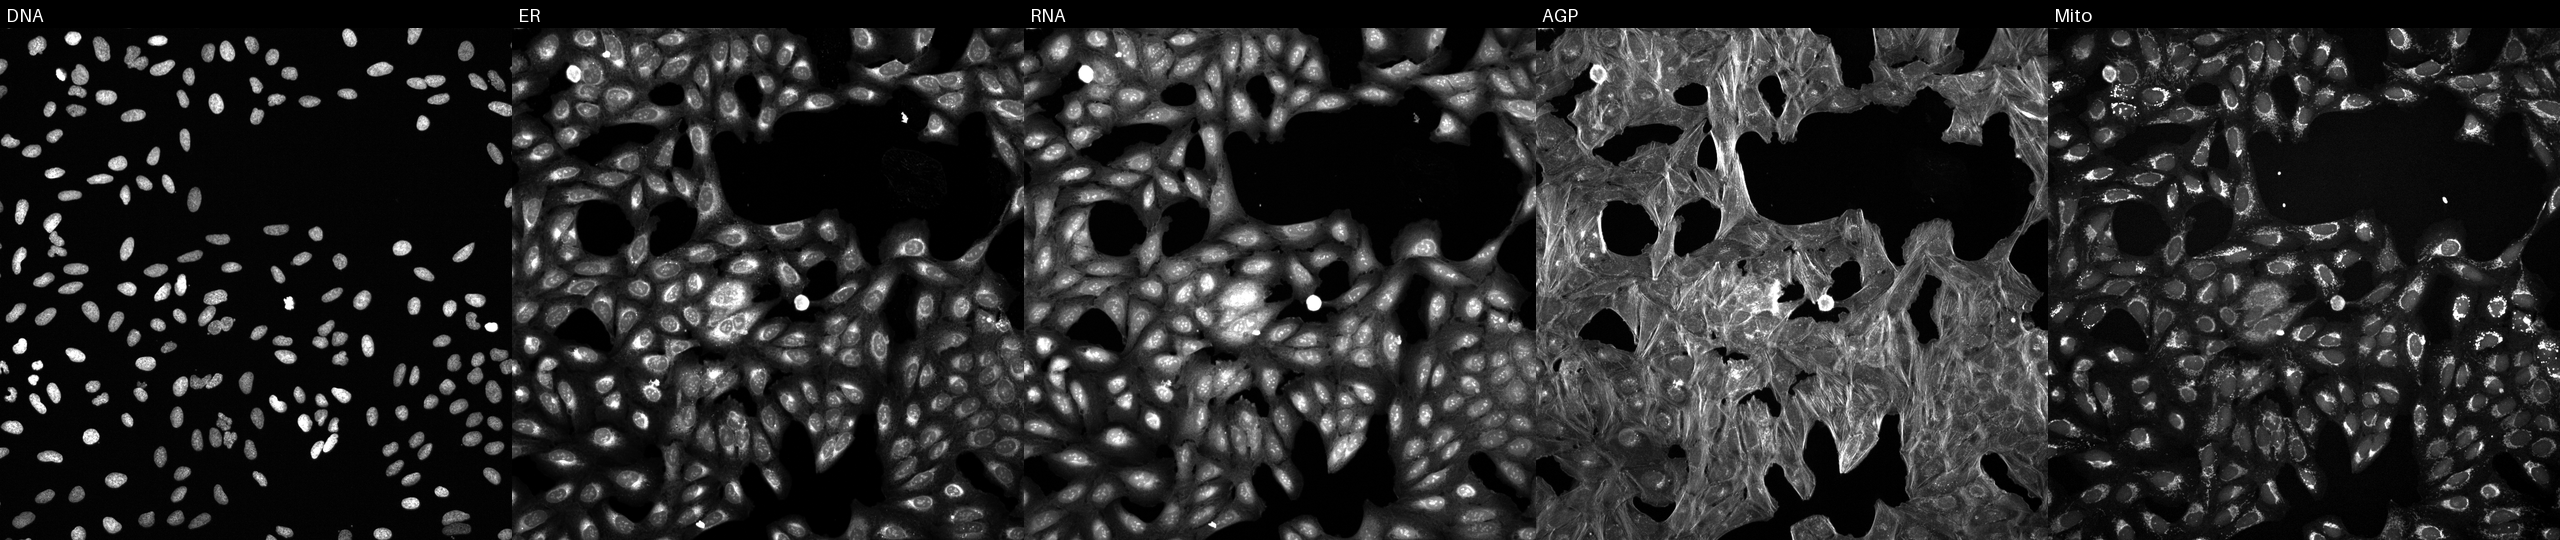
Five-channel Cell Painting image of U2OS cells exposed to DMSO alone as a negative control. The five panels, left to right, show DNA (nuclei); ER (endoplasmic reticulum); RNA (nucleoli and cytoplasmic RNA); AGP (actin cytoskeleton, Golgi, and plasma membrane); Mito (mitochondria).